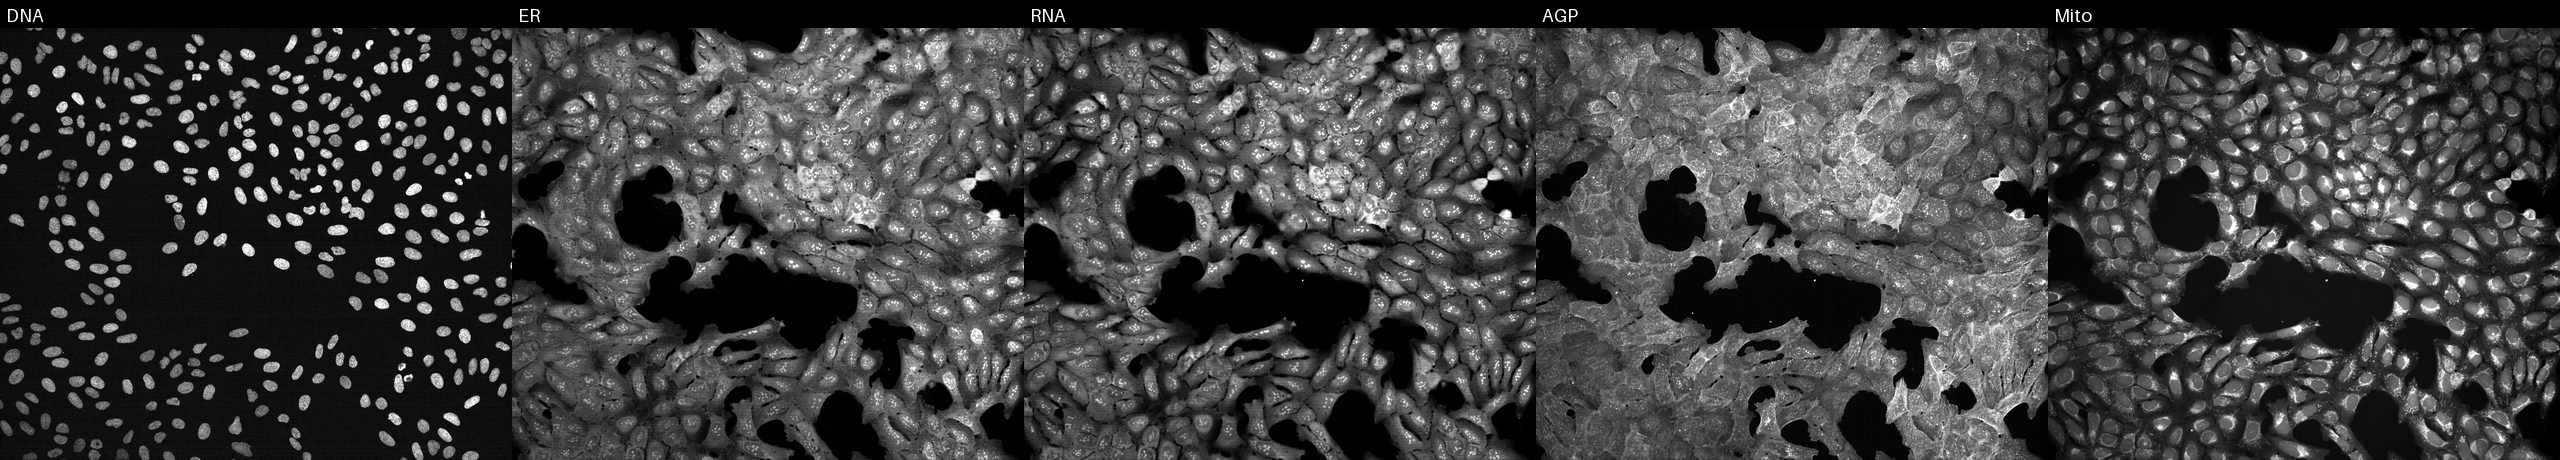
Panels show, left to right, Hoechst 33342, concanavalin A, SYTO 14, phalloidin and WGA, MitoTracker. U2OS osteosarcoma cells perturbed with a small-molecule compound (JUMP id JCP2022_082046). Cell Painting assay, JUMP-CP dataset.